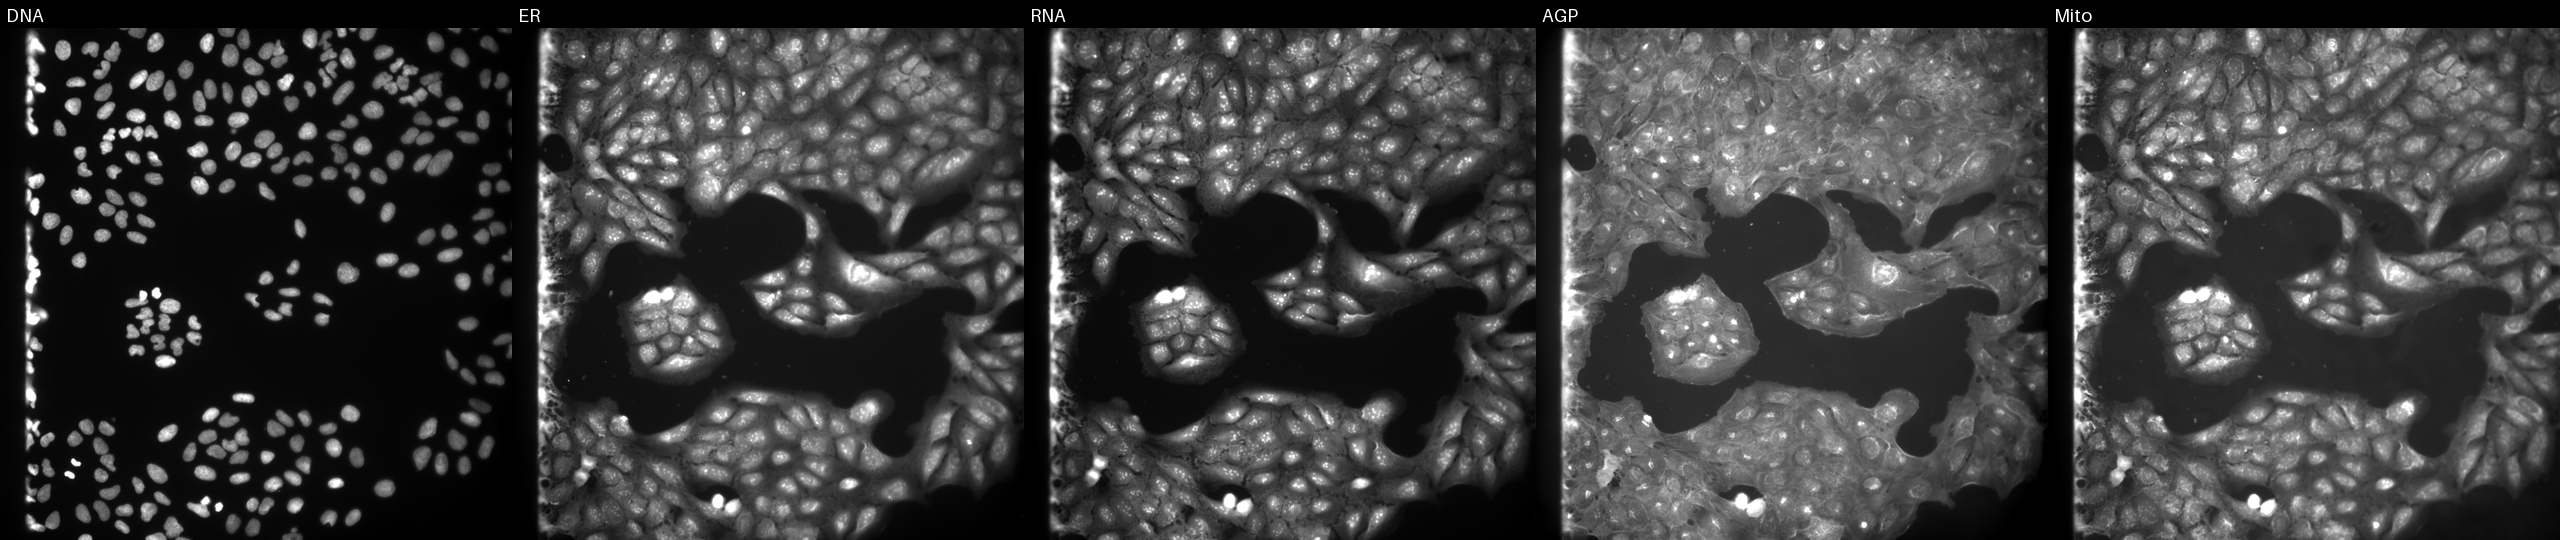
This image strip shows the five Cell Painting channels for a single field of U2OS cells treated with a small-molecule compound (InChIKey STXMGCVPFMVMQV-UHFFFAOYSA-N). The five panels, left to right, show DNA, ER, RNA, AGP, and Mito.